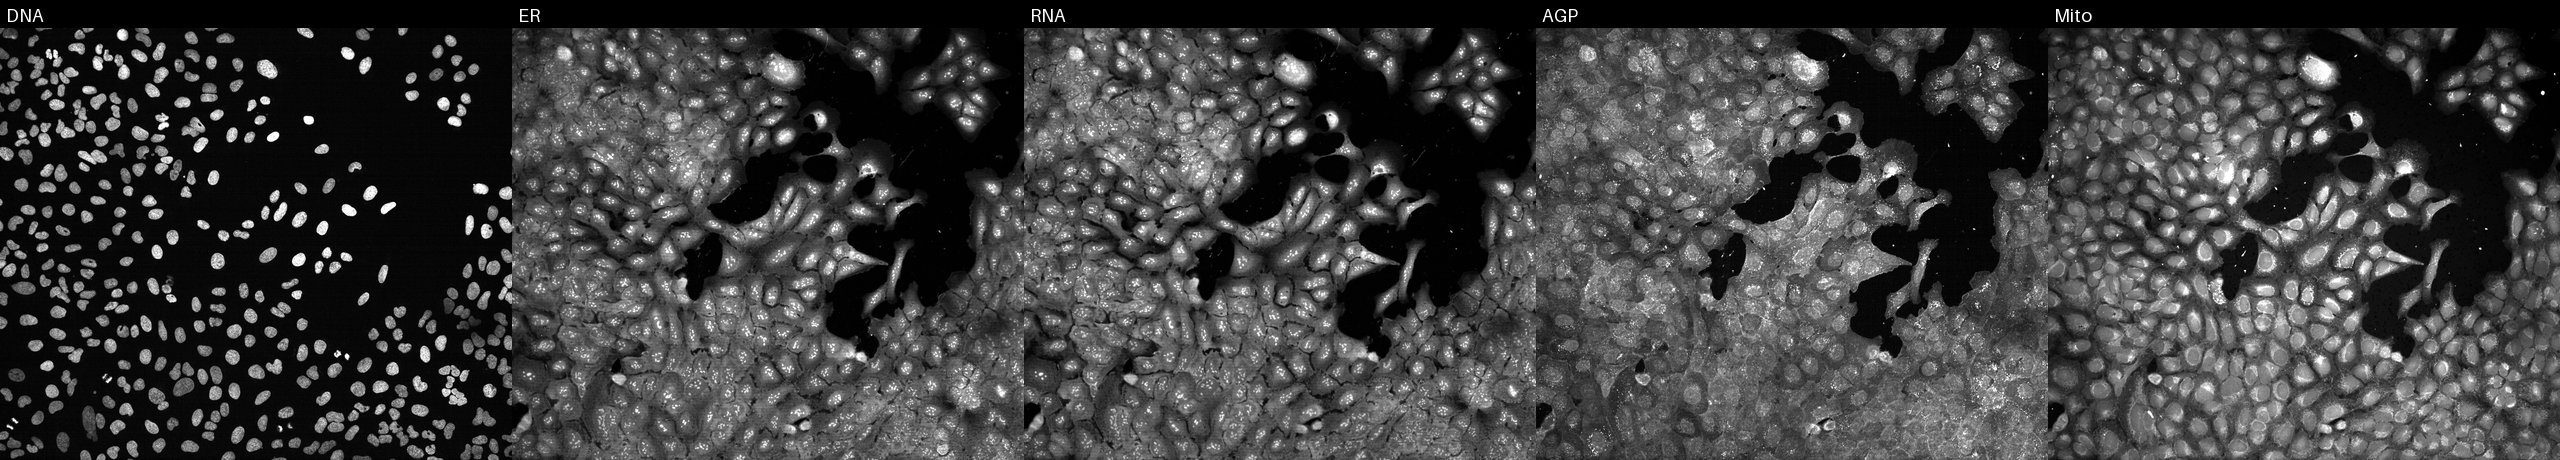
Panels show, left to right, DNA (nuclei); ER (endoplasmic reticulum); RNA (nucleoli and cytoplasmic RNA); AGP (actin cytoskeleton, Golgi, and plasma membrane); Mito (mitochondria). U2OS osteosarcoma cells with no CRISPR guide (negative control). Cell Painting assay, JUMP-CP dataset. Source 13, plate CP-CC9-R1-01, well I08.